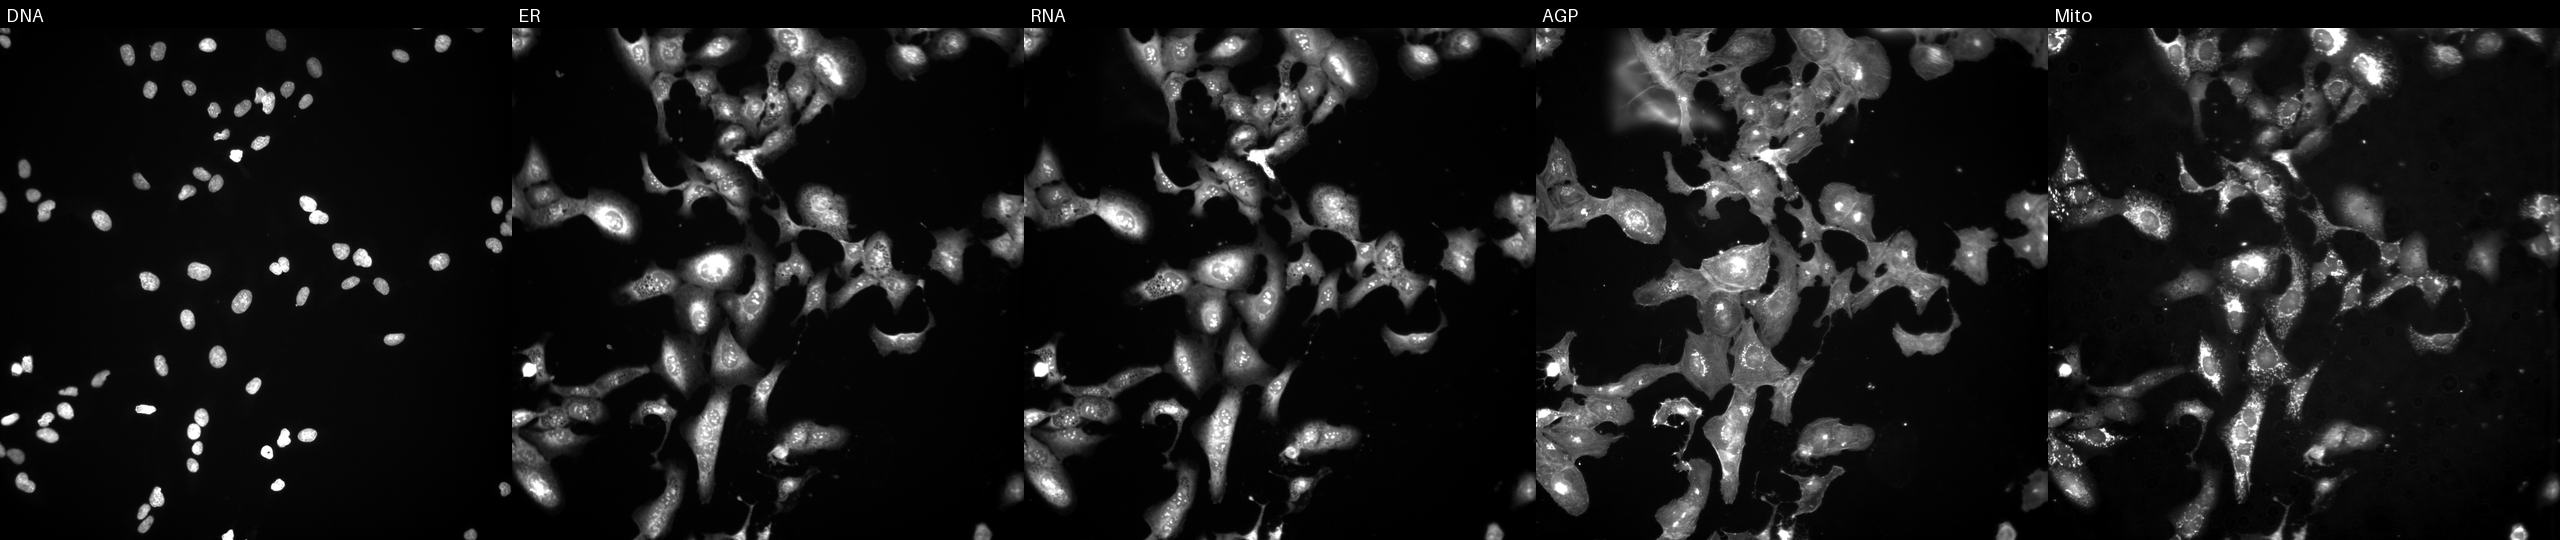
JUMP Cell Painting — TARGET2 plate. U2OS cells exposed to a small-molecule compound (InChIKey AJVXVYTVAAWZAP-UHFFFAOYSA-N) (JUMP id JCP2022_001890). Panels show, left to right, Hoechst 33342, concanavalin A, SYTO 14, phalloidin and WGA, MitoTracker.